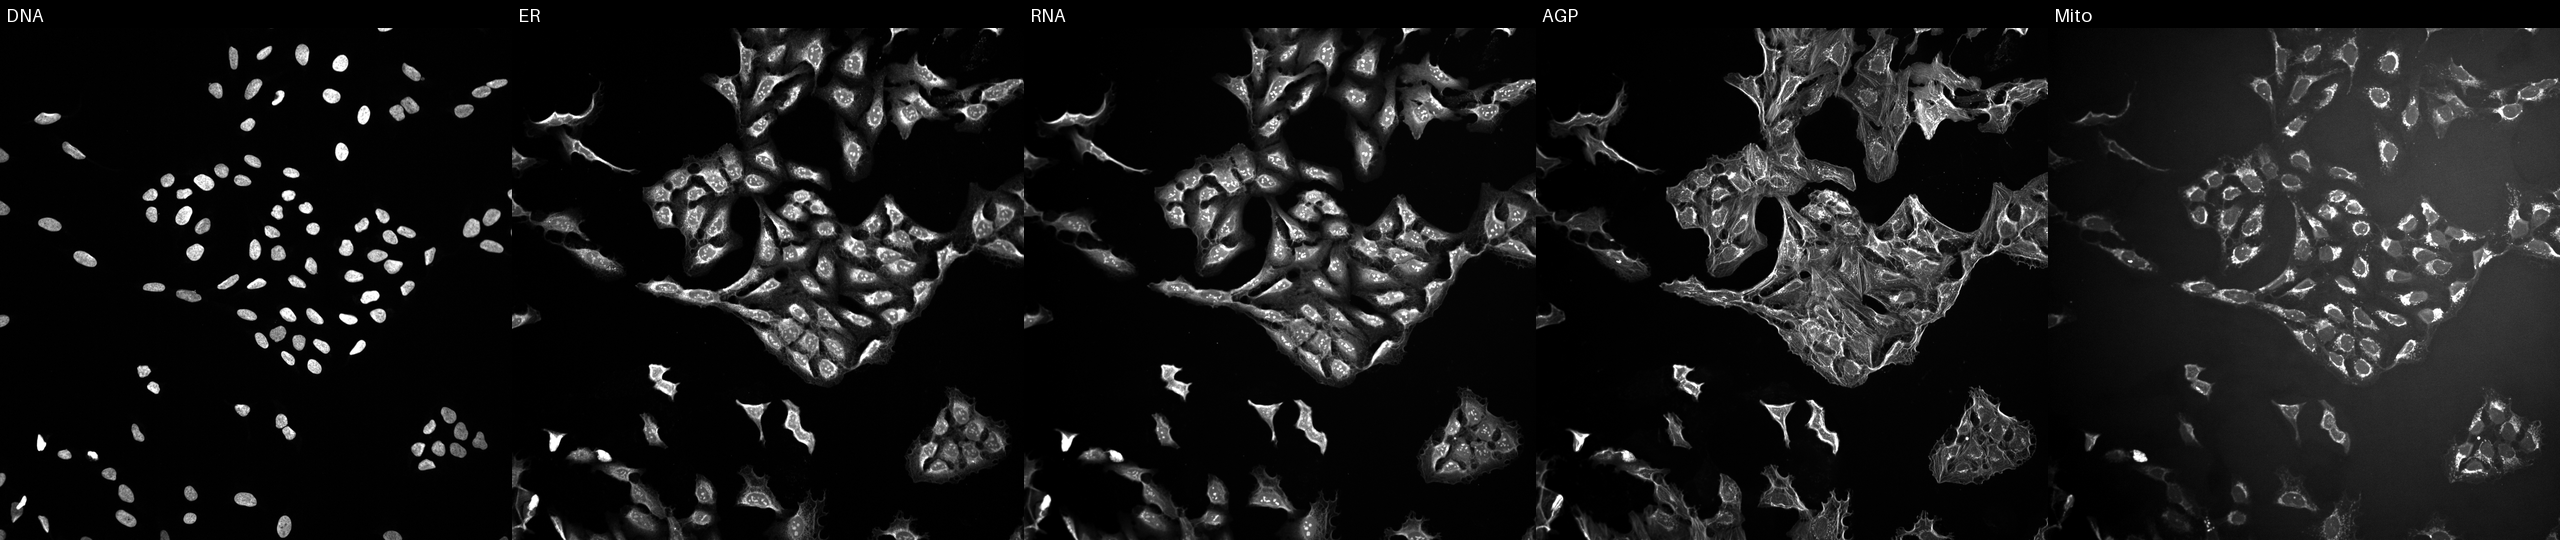
Panels show, left to right, Hoechst 33342, concanavalin A, SYTO 14, phalloidin and WGA, MitoTracker. U2OS osteosarcoma cells treated with a small-molecule compound (JUMP id JCP2022_043547). Cell Painting assay, JUMP-CP dataset. Source 10, plate Dest210727-153003, well A01.